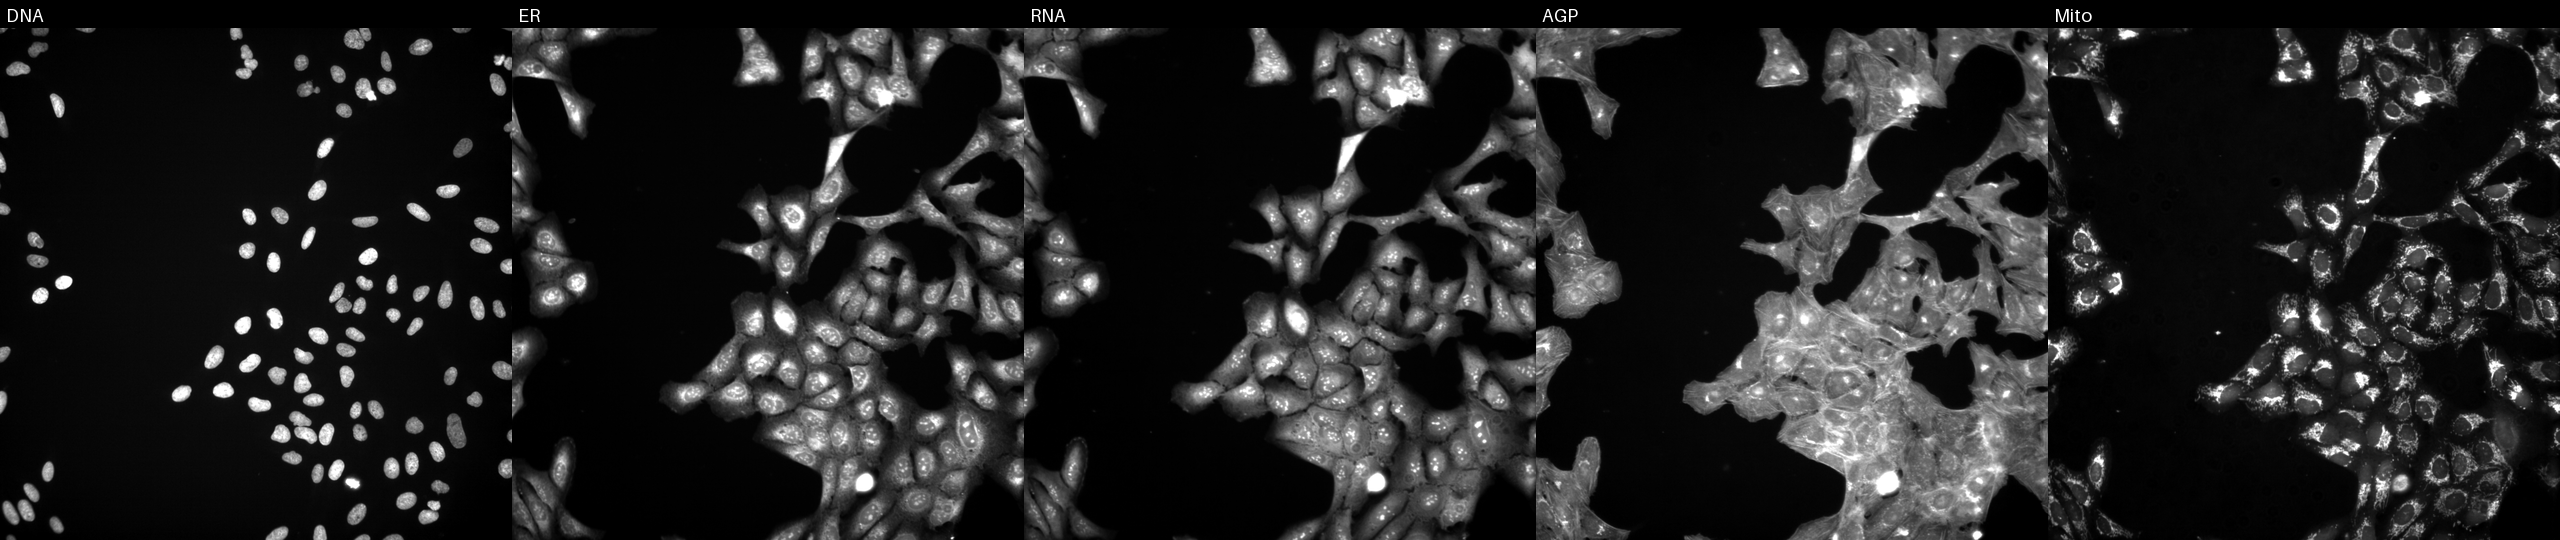
JUMP Cell Painting — TARGET2 plate. U2OS cells exposed to a small-molecule compound (InChIKey NMUSYJAQQFHJEW-UHFFFAOYSA-N). Panels show, left to right, DNA, ER, RNA, AGP, and Mito. Source 3, plate JCPQC051, well H21.